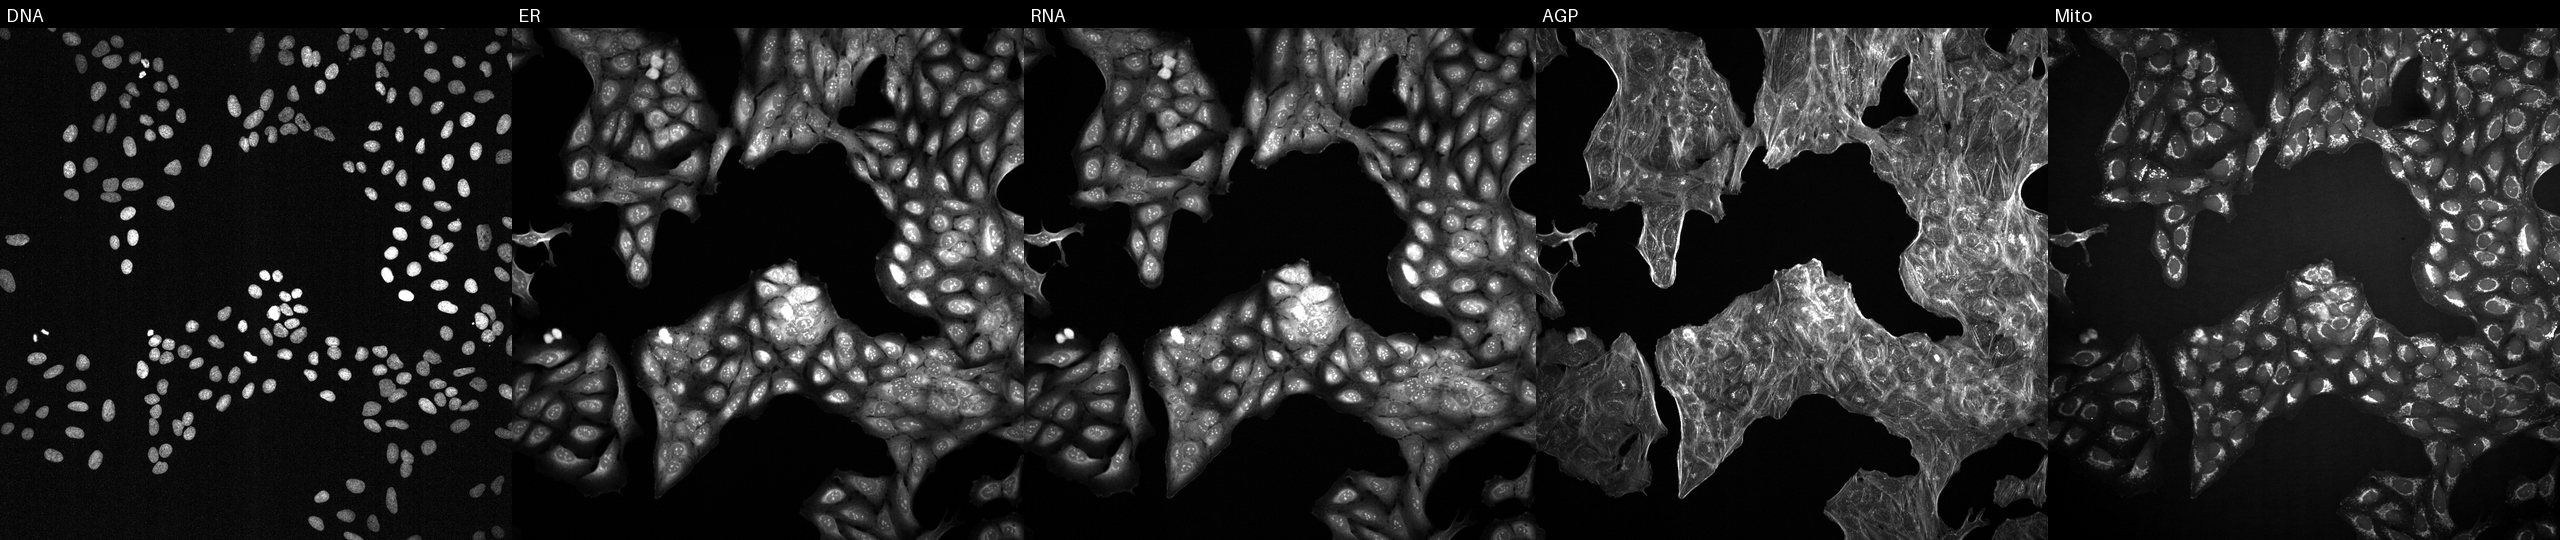
The five panels, left to right, show Hoechst 33342, concanavalin A, SYTO 14, phalloidin and WGA, MitoTracker. U2OS osteosarcoma cells treated with a small-molecule compound (InChIKey RIKMMFOAQPJVMX-UHFFFAOYSA-N). Cell Painting assay, JUMP-CP dataset.